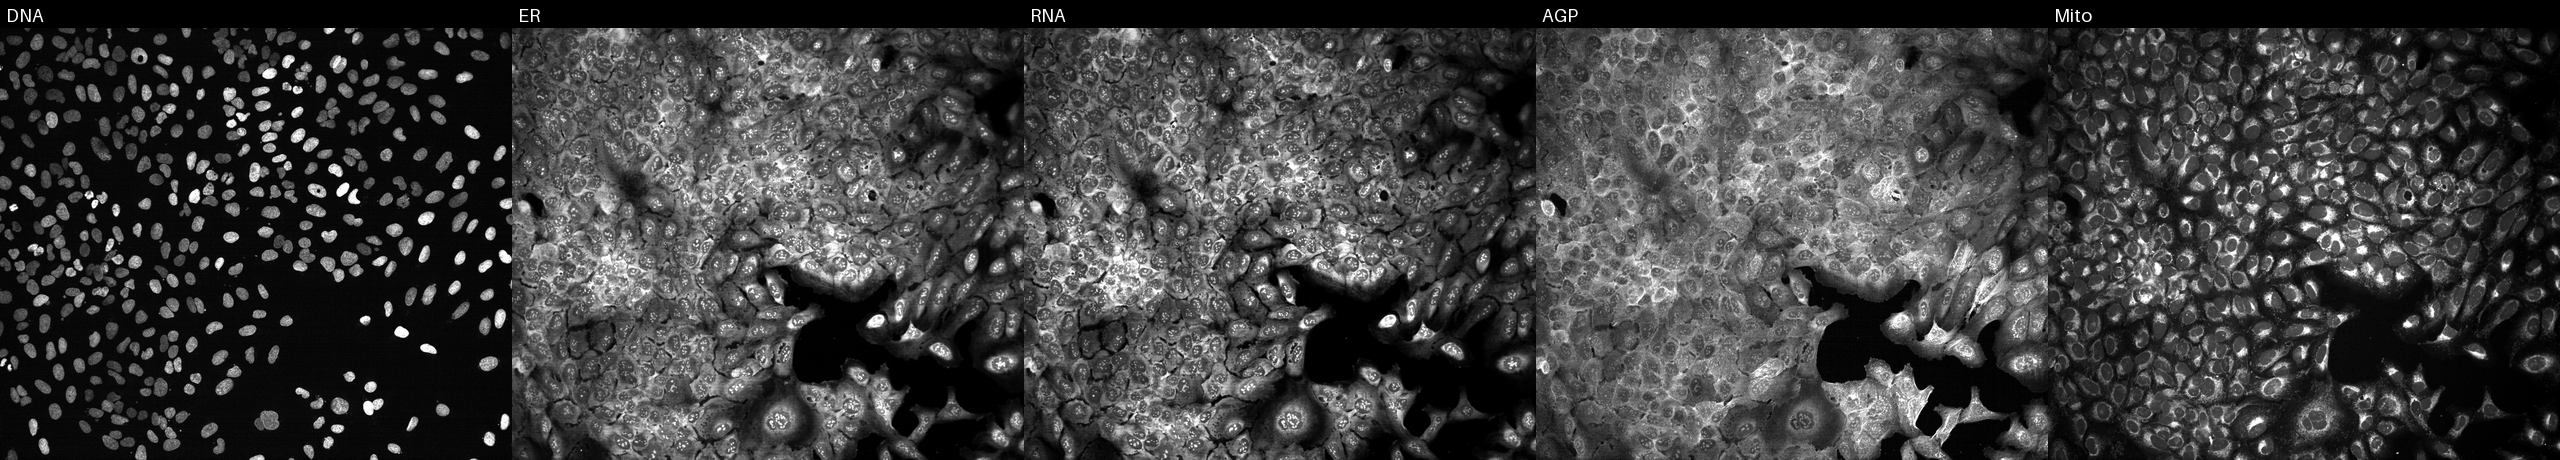
JUMP Cell Painting — CRISPR plate. U2OS cells CRISPR-edited to disrupt AGL. The five panels, left to right, show DNA (nuclei); ER (endoplasmic reticulum); RNA (nucleoli and cytoplasmic RNA); AGP (actin cytoskeleton, Golgi, and plasma membrane); Mito (mitochondria).